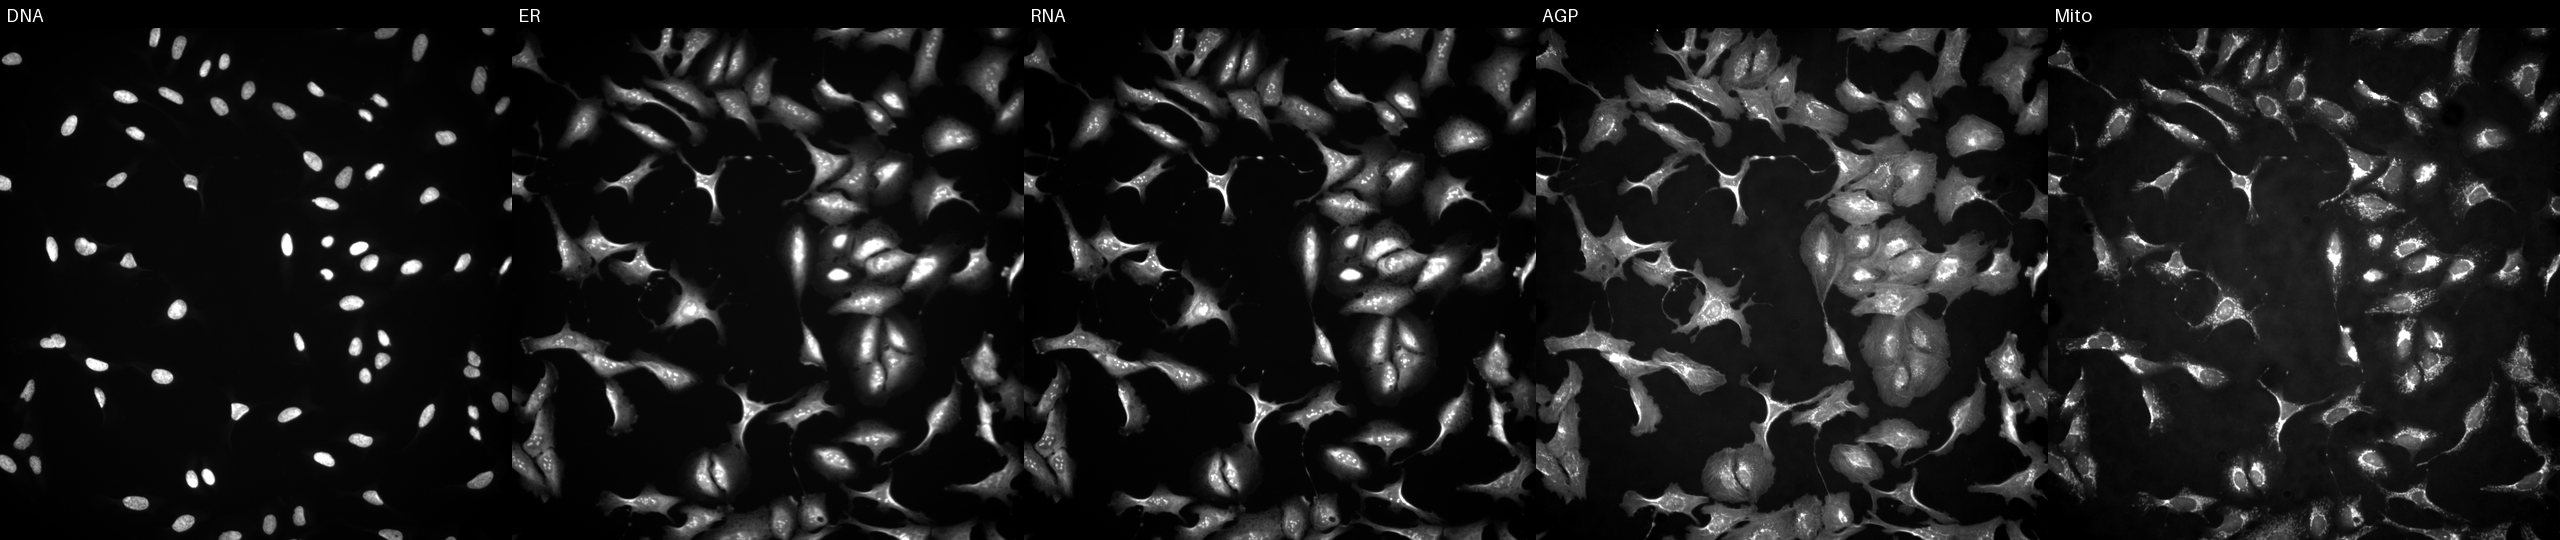
U2OS cells, Cell Painting assay, with ZNF548 overexpressed (ORF) (JUMP id JCP2022_908996). Panels show, left to right, DNA, ER, RNA, AGP, and Mito. Each panel is percentile-stretched 16-bit fluorescence. Source 4, plate BR00117035, well J13.